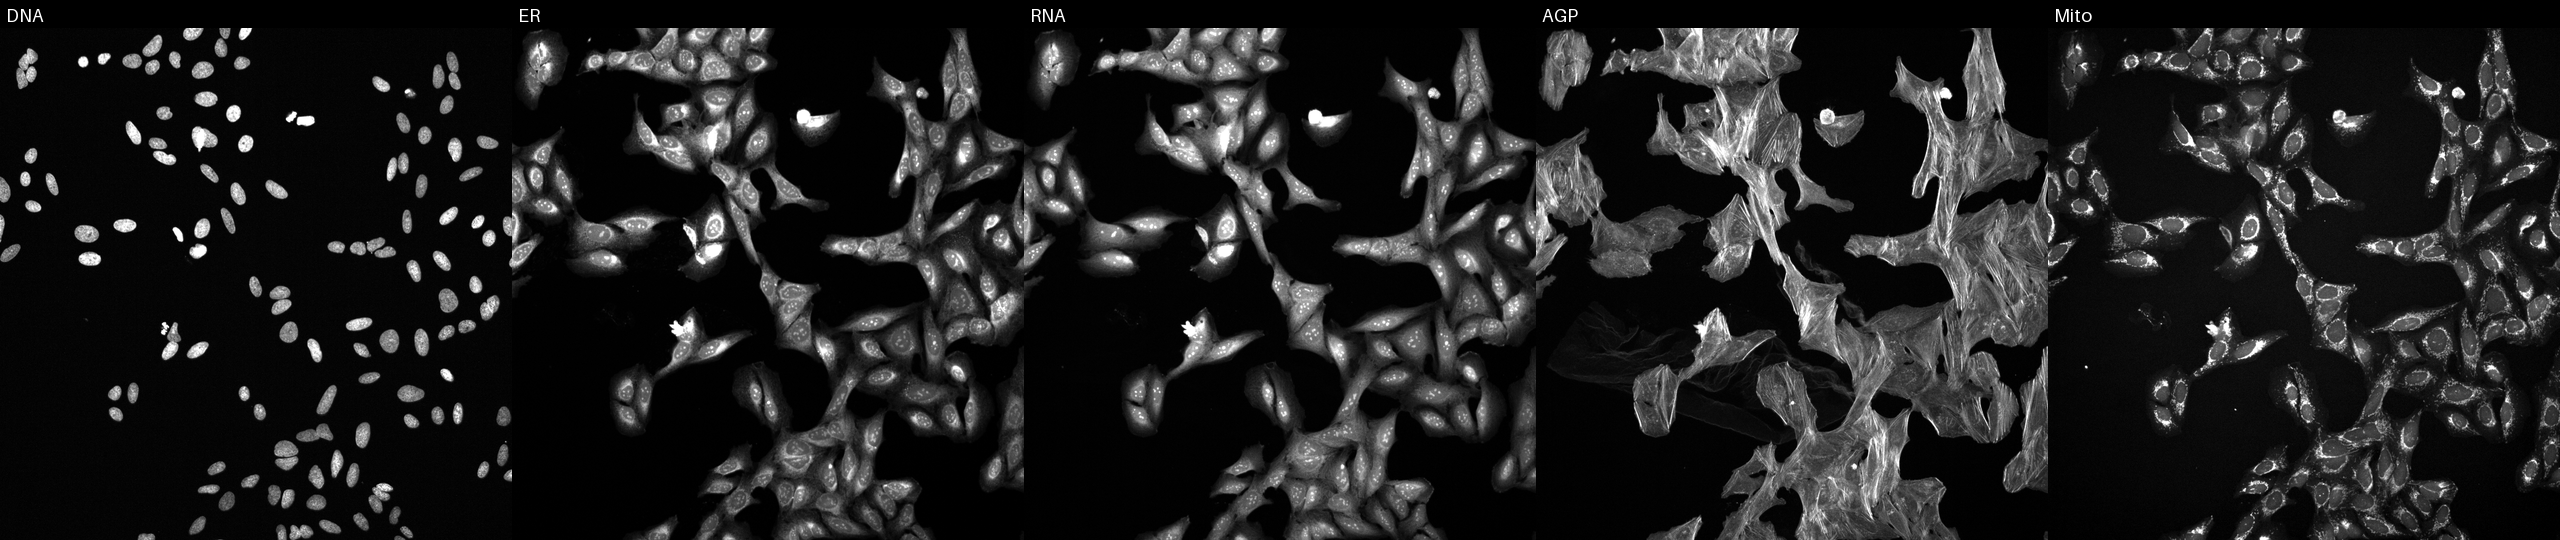
This image strip shows the five Cell Painting channels for a single field of U2OS cells treated with a small-molecule compound (InChIKey WYWHKKSPHMUBEB-UHFFFAOYSA-N) [SMILES: N=c1[nH]c(=S)c2[nH]cnc2[nH]1] (JUMP id JCP2022_102083). From left to right: DNA, ER, RNA, AGP, and Mito. Source 6, plate 110000293081, well H15.